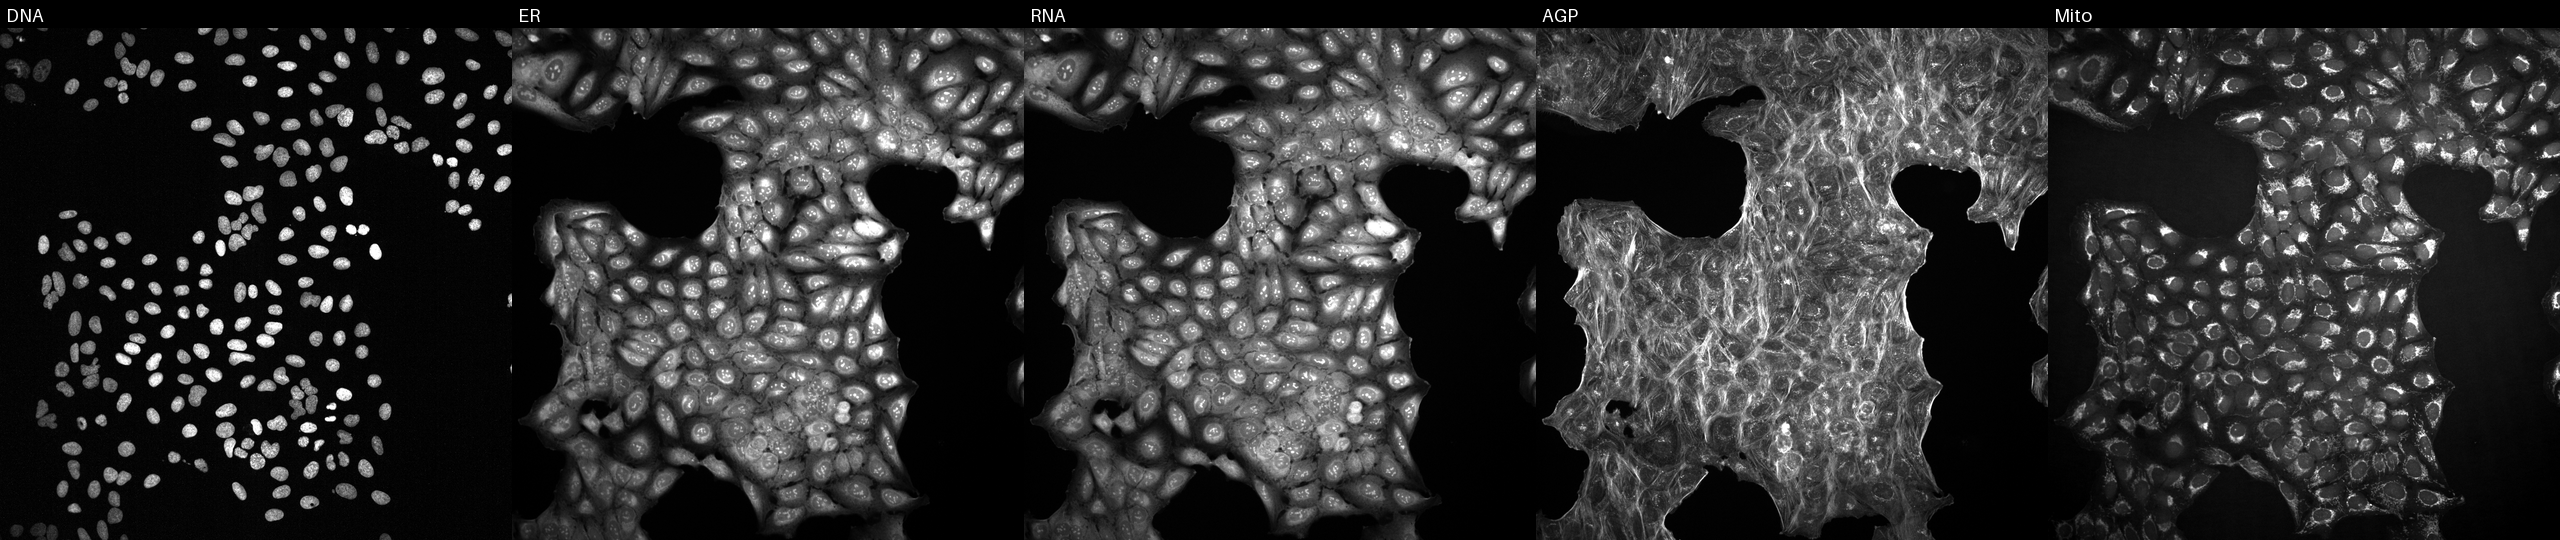
This image strip shows the five Cell Painting channels for a single field of U2OS cells treated with DMSO vehicle only (negative control) (JUMP id JCP2022_033924). Channels (left→right): Hoechst 33342, concanavalin A, SYTO 14, phalloidin and WGA, MitoTracker.